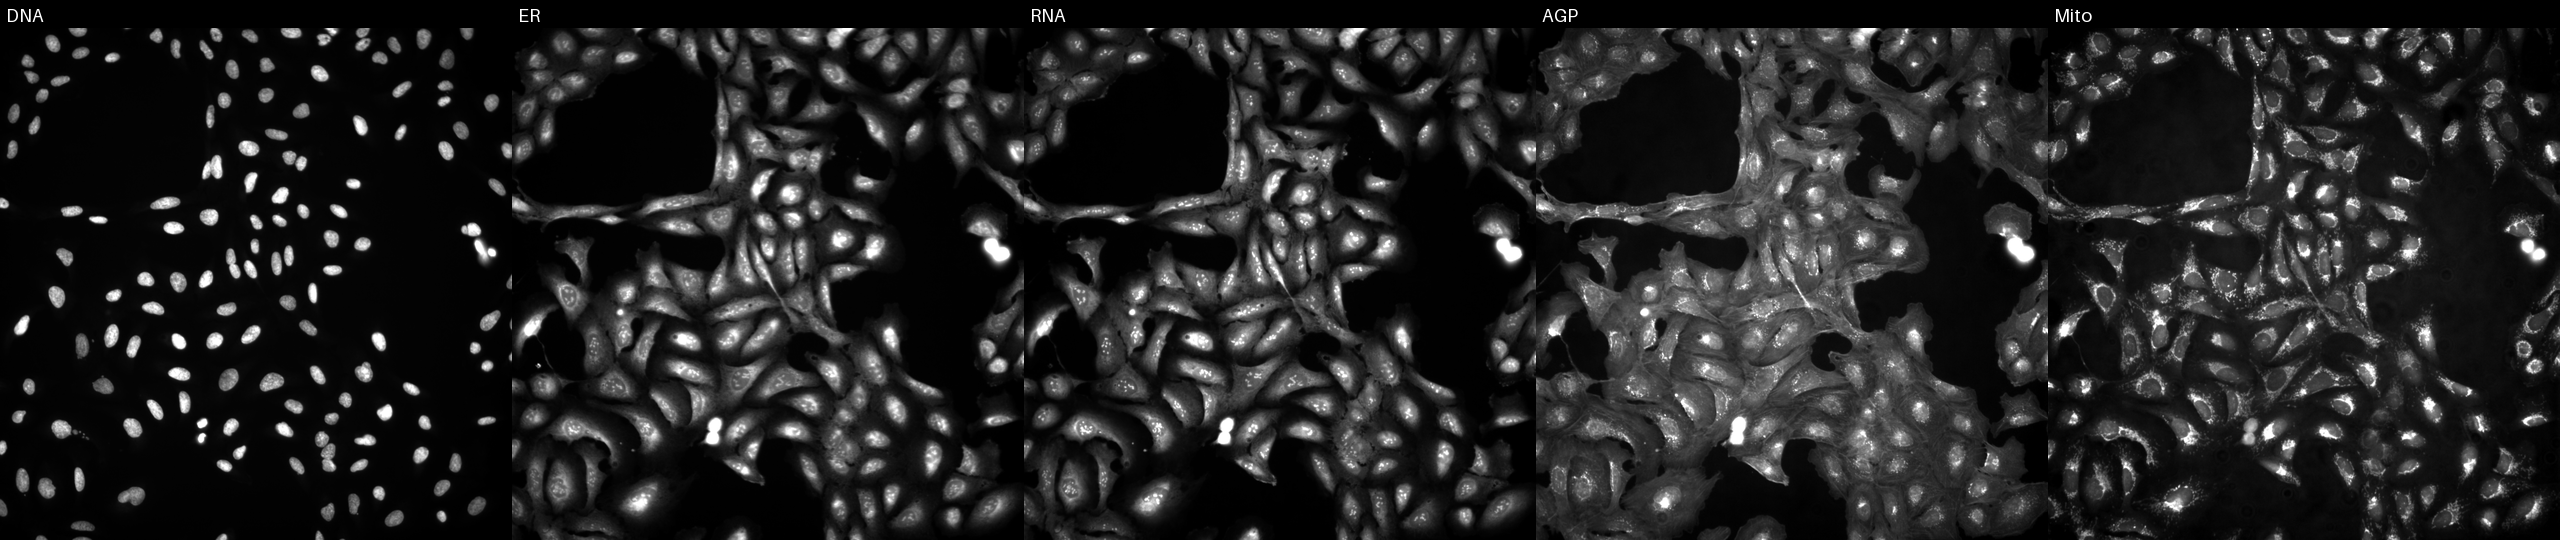
U2OS cells, Cell Painting assay, in an empty control well (no perturbation) (JUMP id JCP2022_999999). From left to right: DNA (nuclei); ER (endoplasmic reticulum); RNA (nucleoli and cytoplasmic RNA); AGP (actin cytoskeleton, Golgi, and plasma membrane); Mito (mitochondria). Each panel is percentile-stretched 16-bit fluorescence.